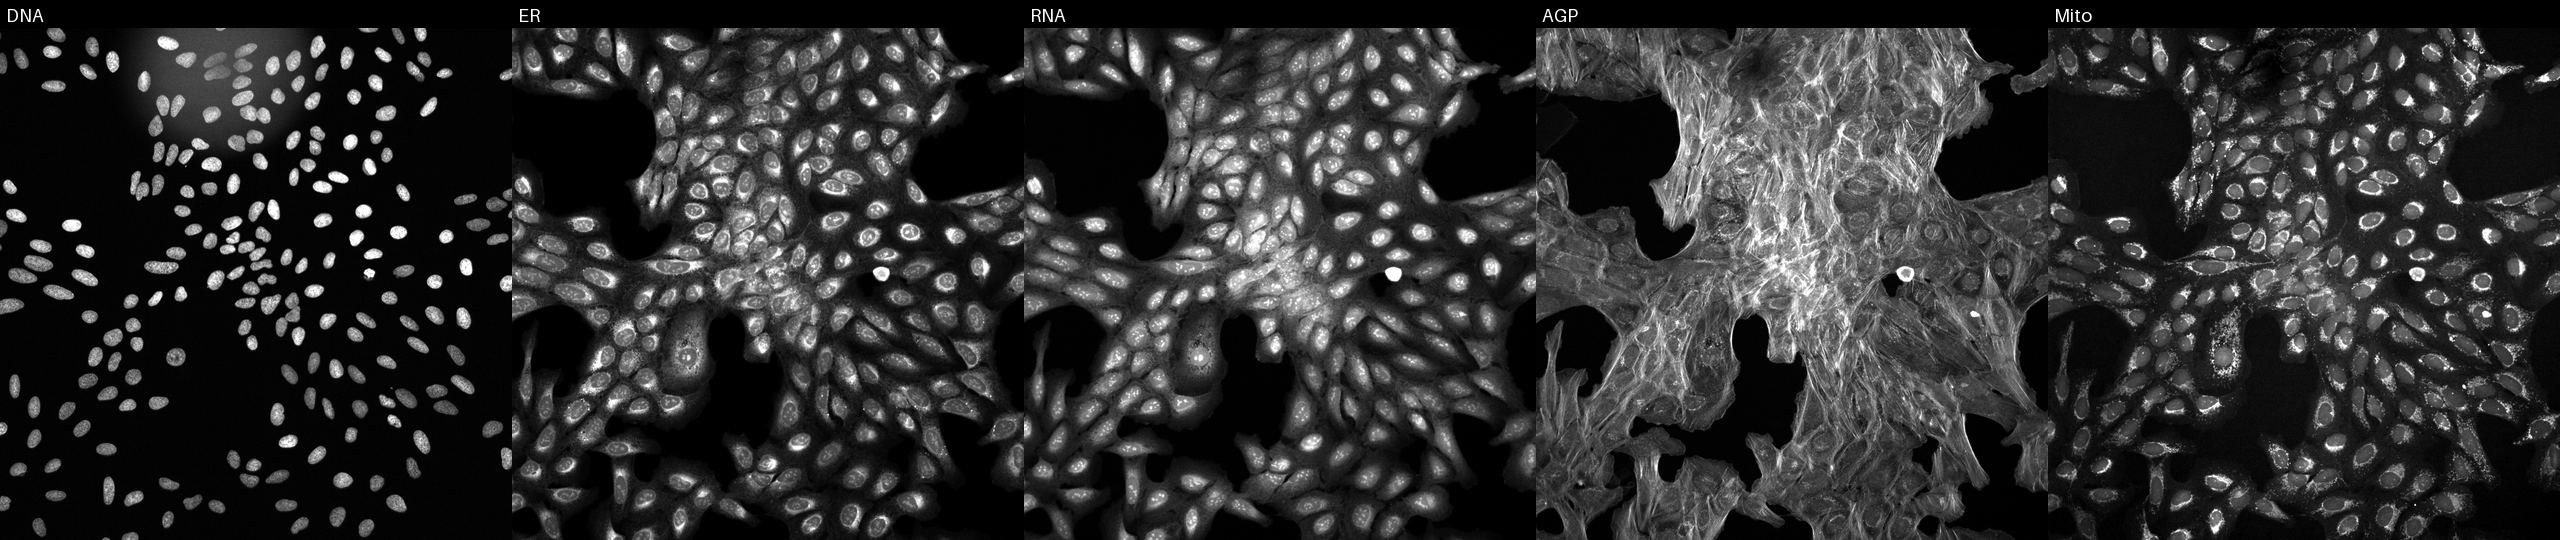
High-content fluorescence microscopy (Cell Painting). Cell line: U2OS. Perturbation: exposed to a small-molecule compound. Panels show, left to right, Hoechst 33342, concanavalin A, SYTO 14, phalloidin and WGA, MitoTracker.